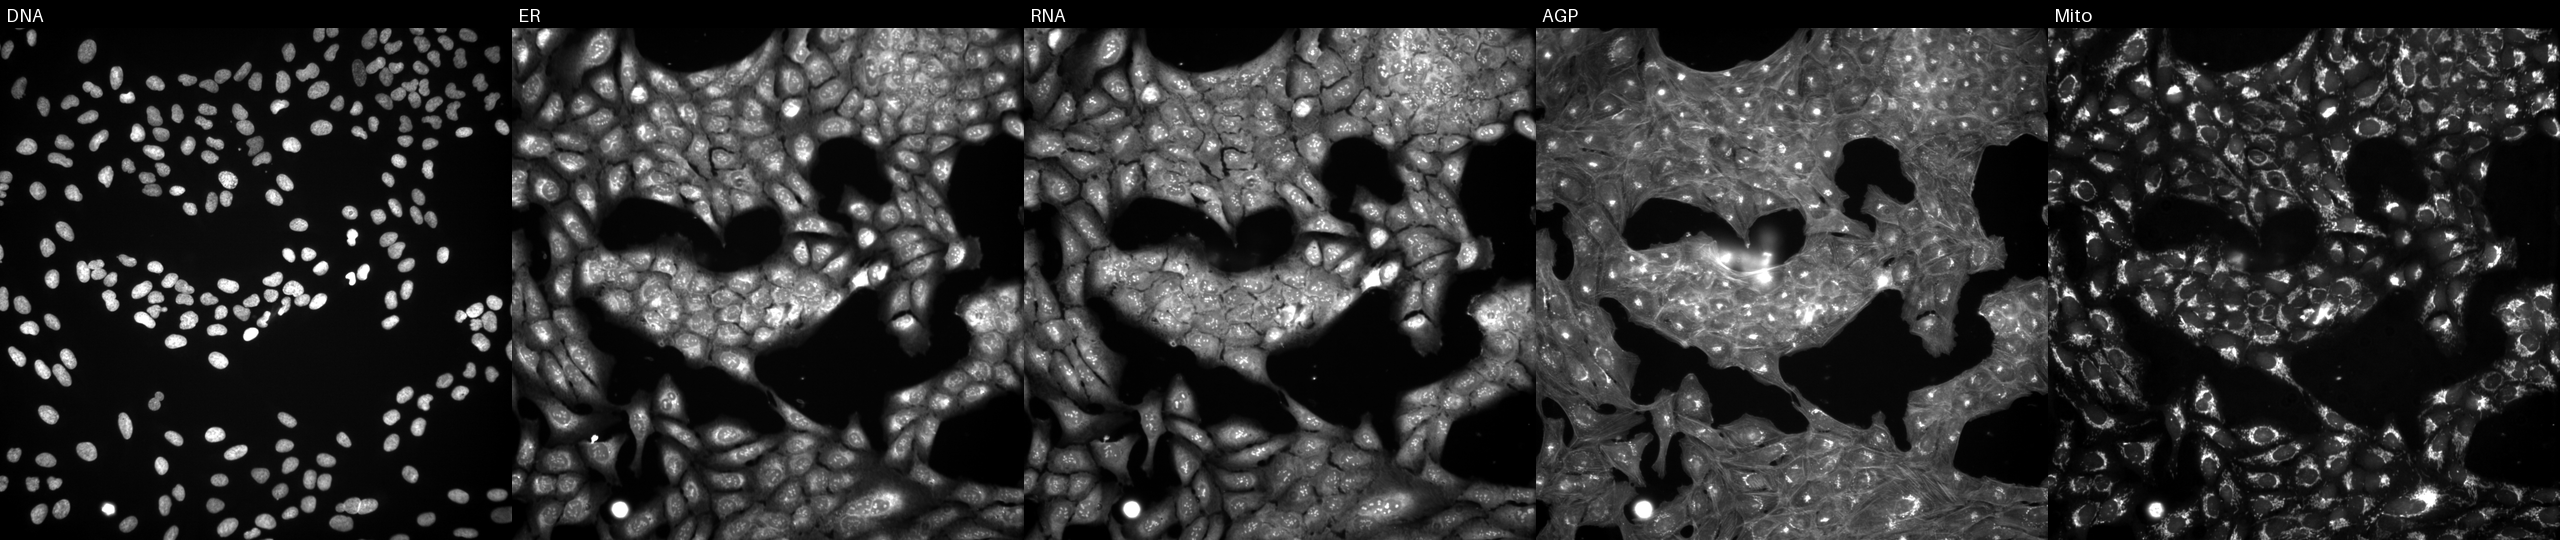
JUMP Cell Painting — COMPOUND plate. U2OS cells exposed to a small-molecule compound (InChIKey ZNKRDBKFXUILGT-UHFFFAOYSA-N) (JUMP id JCP2022_114452). The five panels, left to right, show Hoechst 33342, concanavalin A, SYTO 14, phalloidin and WGA, MitoTracker. Source 3, plate BR5867a3, well K09.